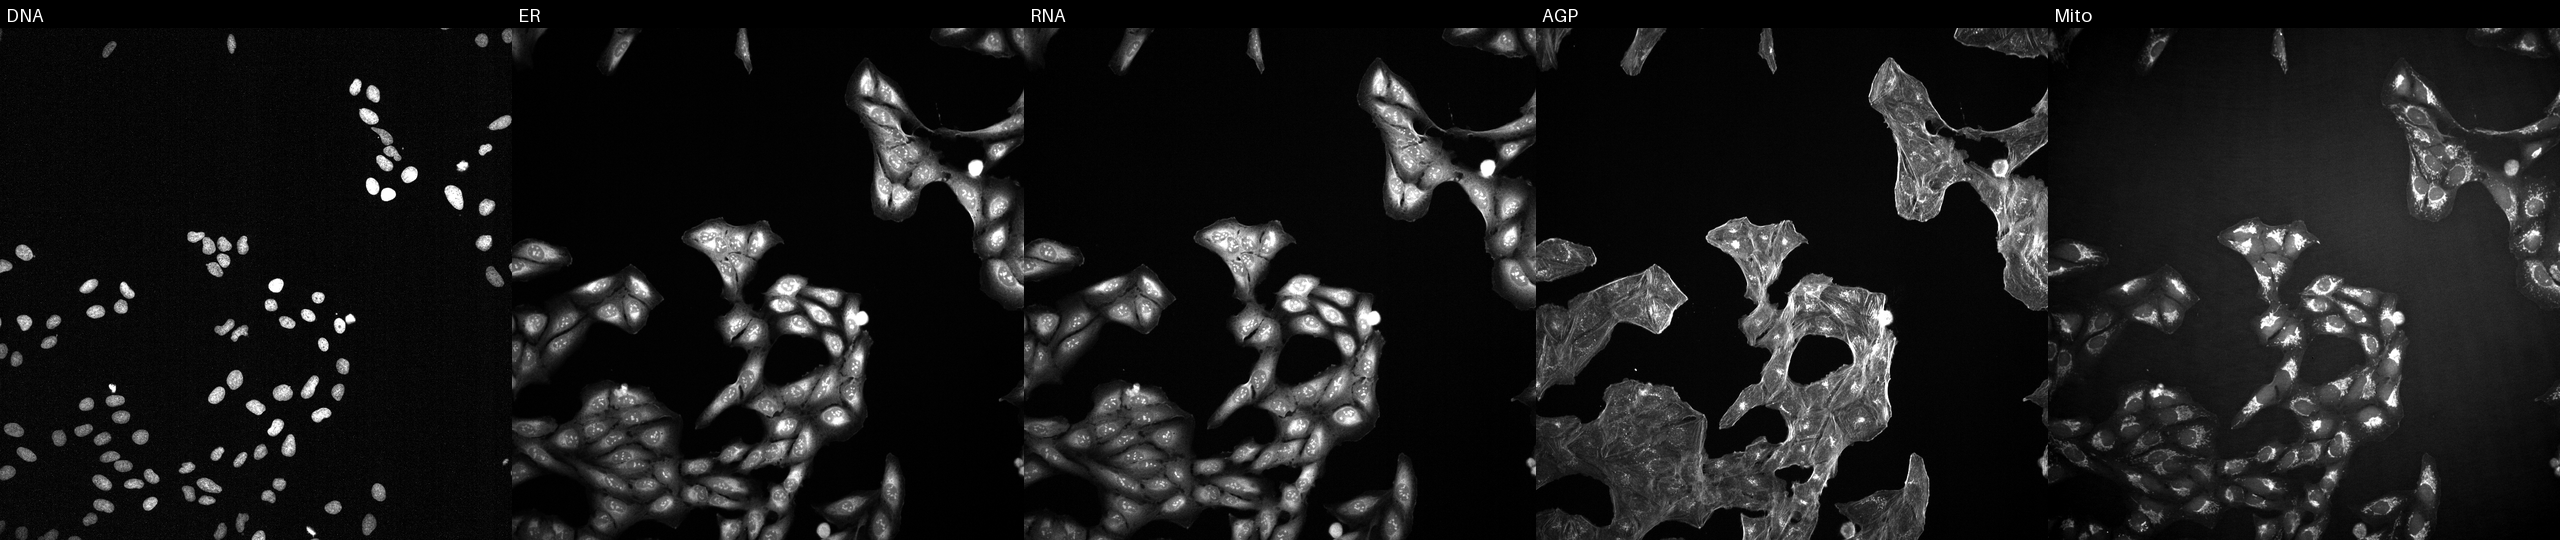
This image strip shows the five Cell Painting channels for a single field of U2OS cells perturbed with a small-molecule compound (InChIKey CMSMOCZEIVJLDB-UHFFFAOYSA-N) (JUMP id JCP2022_012146). The five panels, left to right, show DNA (nuclei); ER (endoplasmic reticulum); RNA (nucleoli and cytoplasmic RNA); AGP (actin cytoskeleton, Golgi, and plasma membrane); Mito (mitochondria).